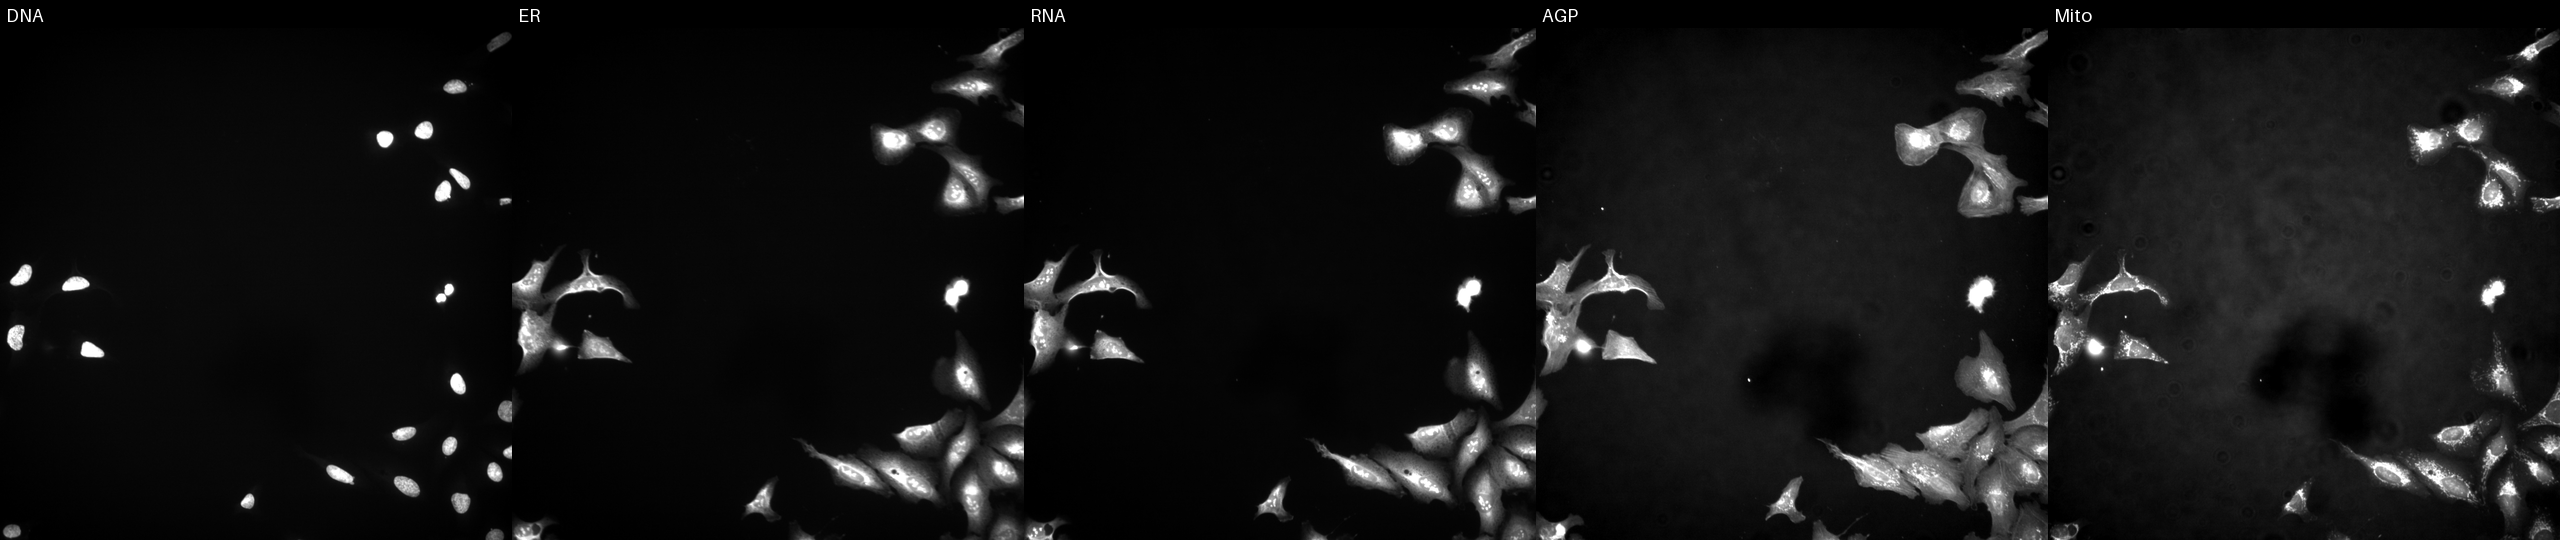
Five-channel Cell Painting image of U2OS cells with ASTE1 overexpressed (ORF). The five panels, left to right, show DNA, ER, RNA, AGP, and Mito.